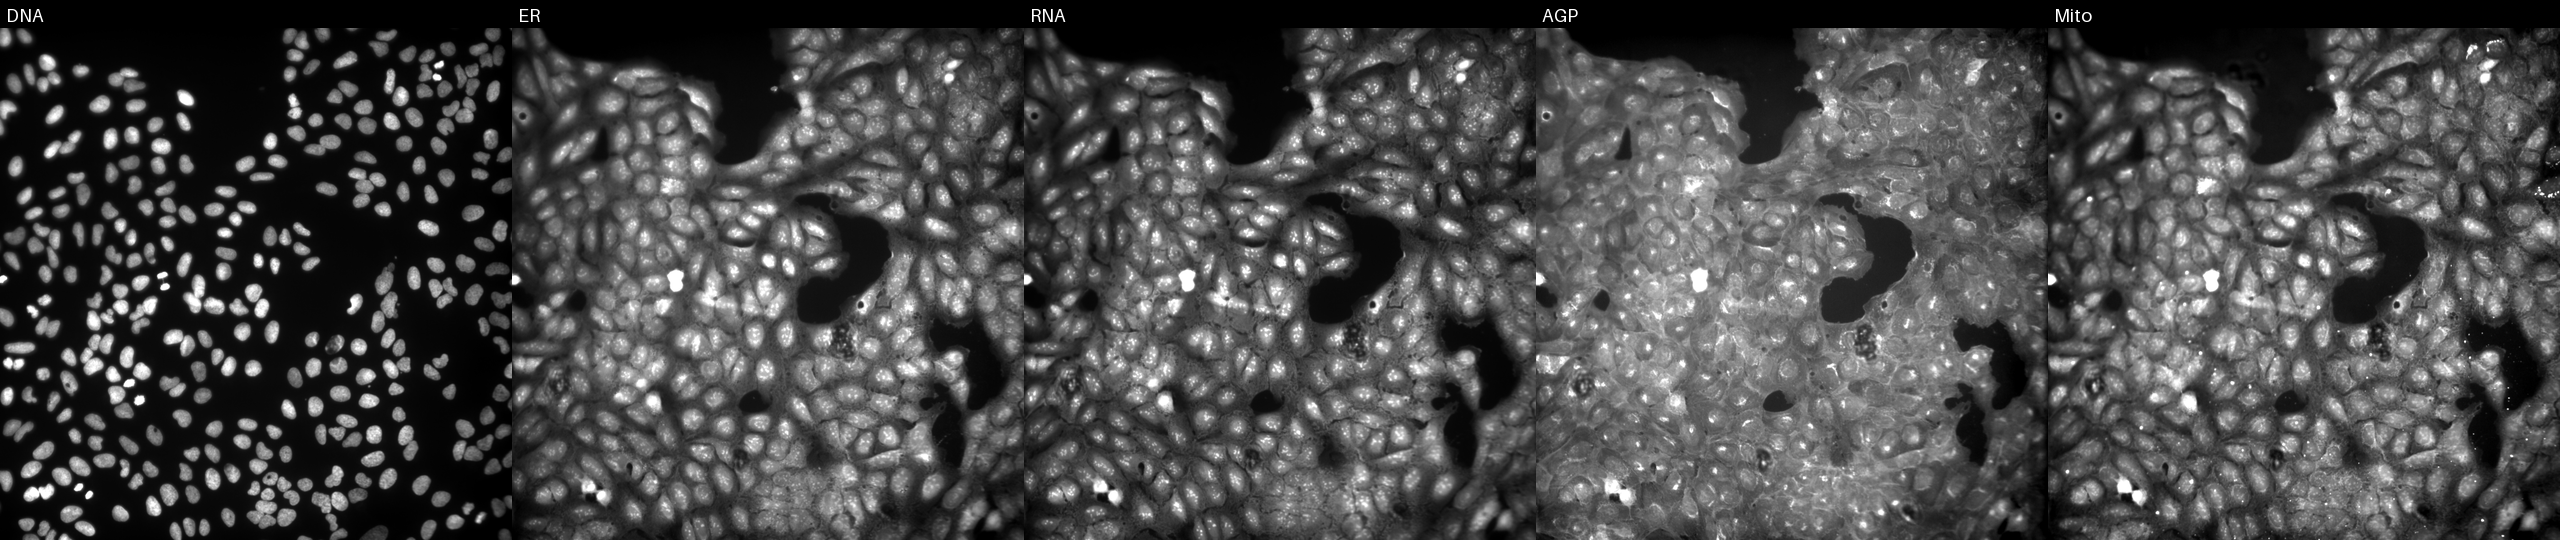
Channels (left→right): Hoechst 33342, concanavalin A, SYTO 14, phalloidin and WGA, MitoTracker. U2OS osteosarcoma cells exposed to a small-molecule compound (InChIKey OGPGXBDXAMQPKR-UHFFFAOYSA-N) (JUMP id JCP2022_063663). Cell Painting assay, JUMP-CP dataset.